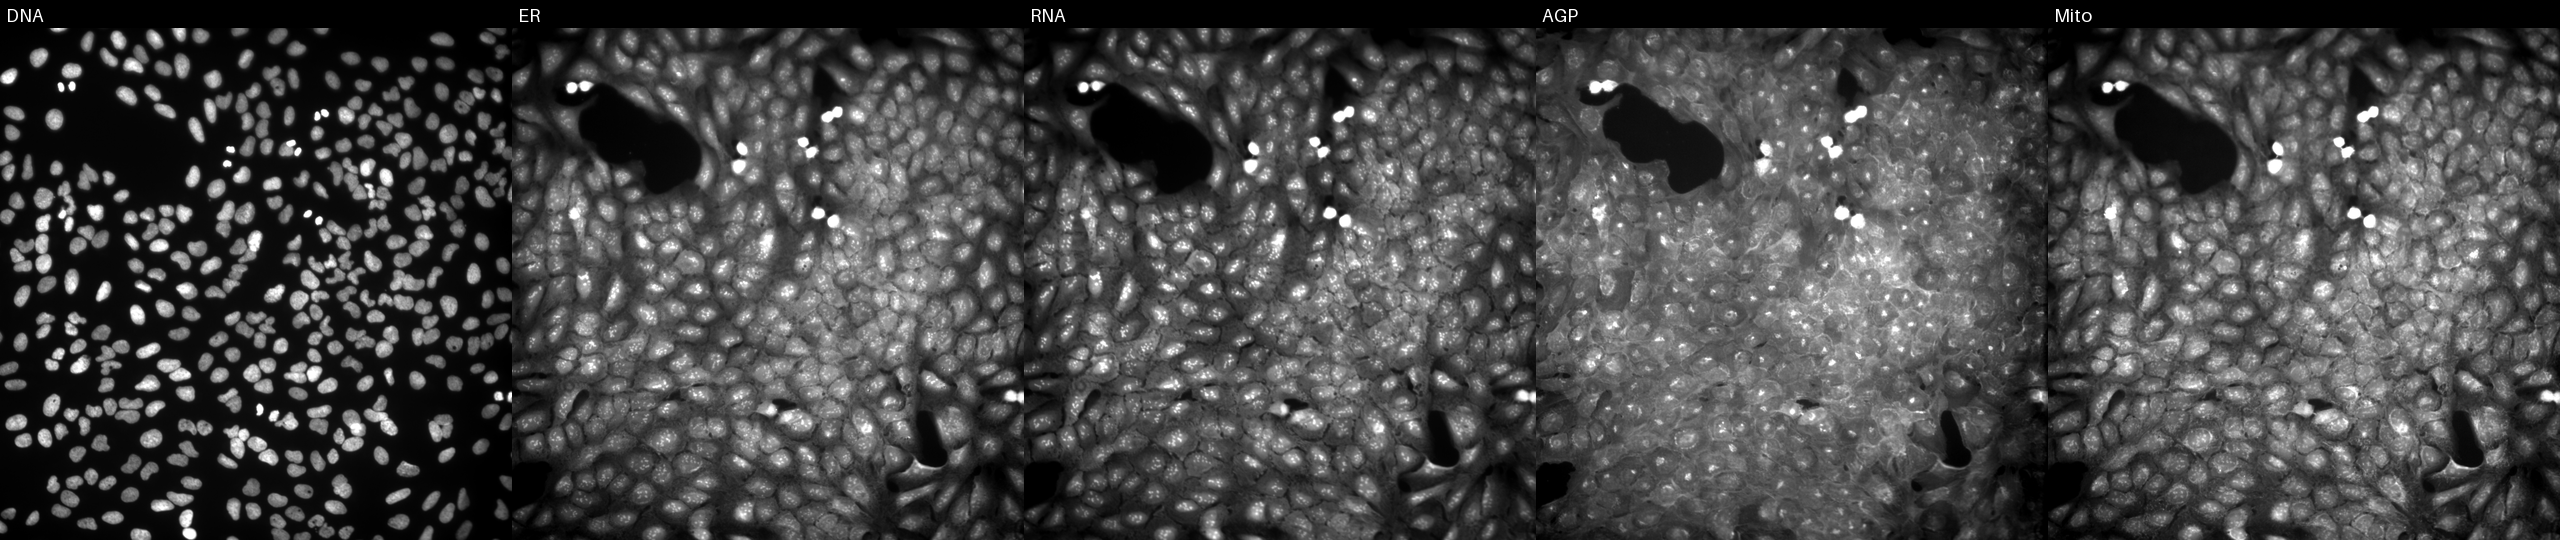
This image strip shows the five Cell Painting channels for a single field of U2OS cells treated with a small-molecule compound (JUMP id JCP2022_112759). From left to right: DNA (nuclei); ER (endoplasmic reticulum); RNA (nucleoli and cytoplasmic RNA); AGP (actin cytoskeleton, Golgi, and plasma membrane); Mito (mitochondria).